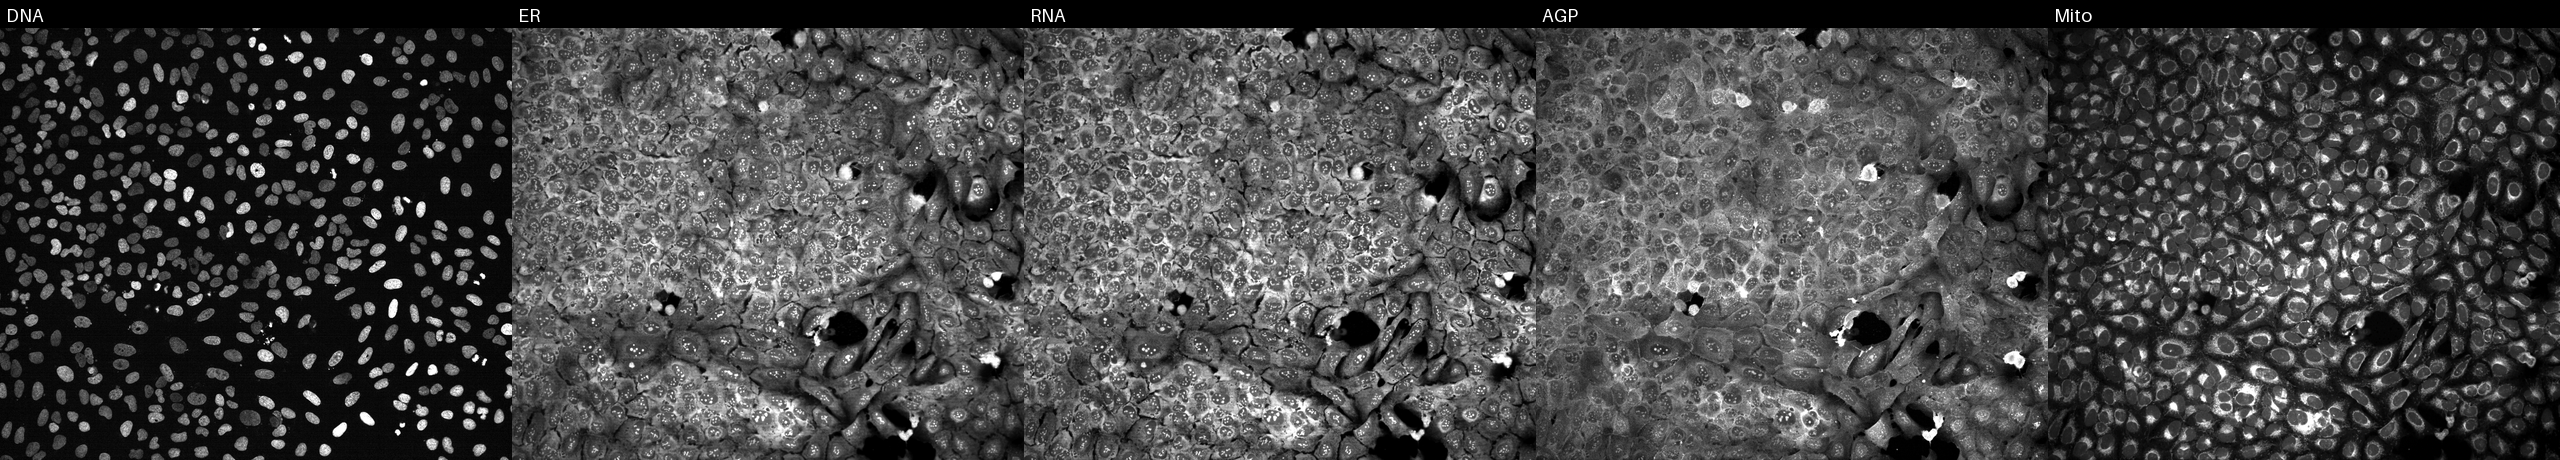
From left to right: Hoechst 33342, concanavalin A, SYTO 14, phalloidin and WGA, MitoTracker. U2OS osteosarcoma cells with TRMT1L knocked out by CRISPR. Cell Painting assay, JUMP-CP dataset. Source 13, plate CP-CC9-R4-03, well D17.